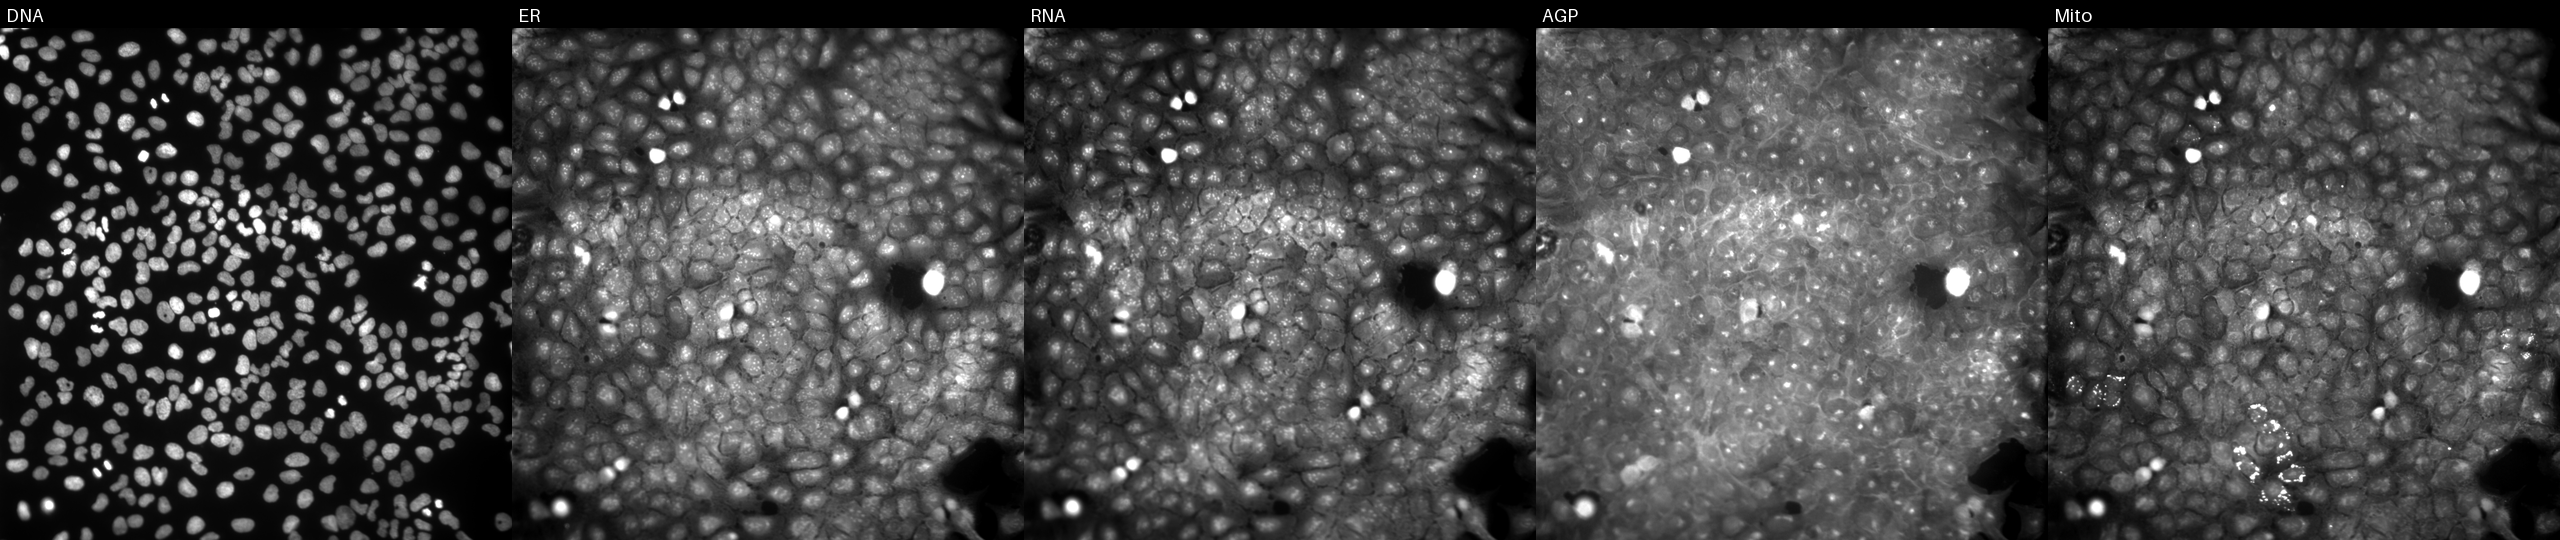
This image strip shows the five Cell Painting channels for a single field of U2OS cells treated with a small-molecule compound [SMILES: Nc1cc(=O)nc(SCC(=O)Nc2ccccc2Cl)n1-c1ccccc1] (JUMP id JCP2022_085565). From left to right: DNA, ER, RNA, AGP, and Mito. Source 9, plate GR00003381, well AD12.